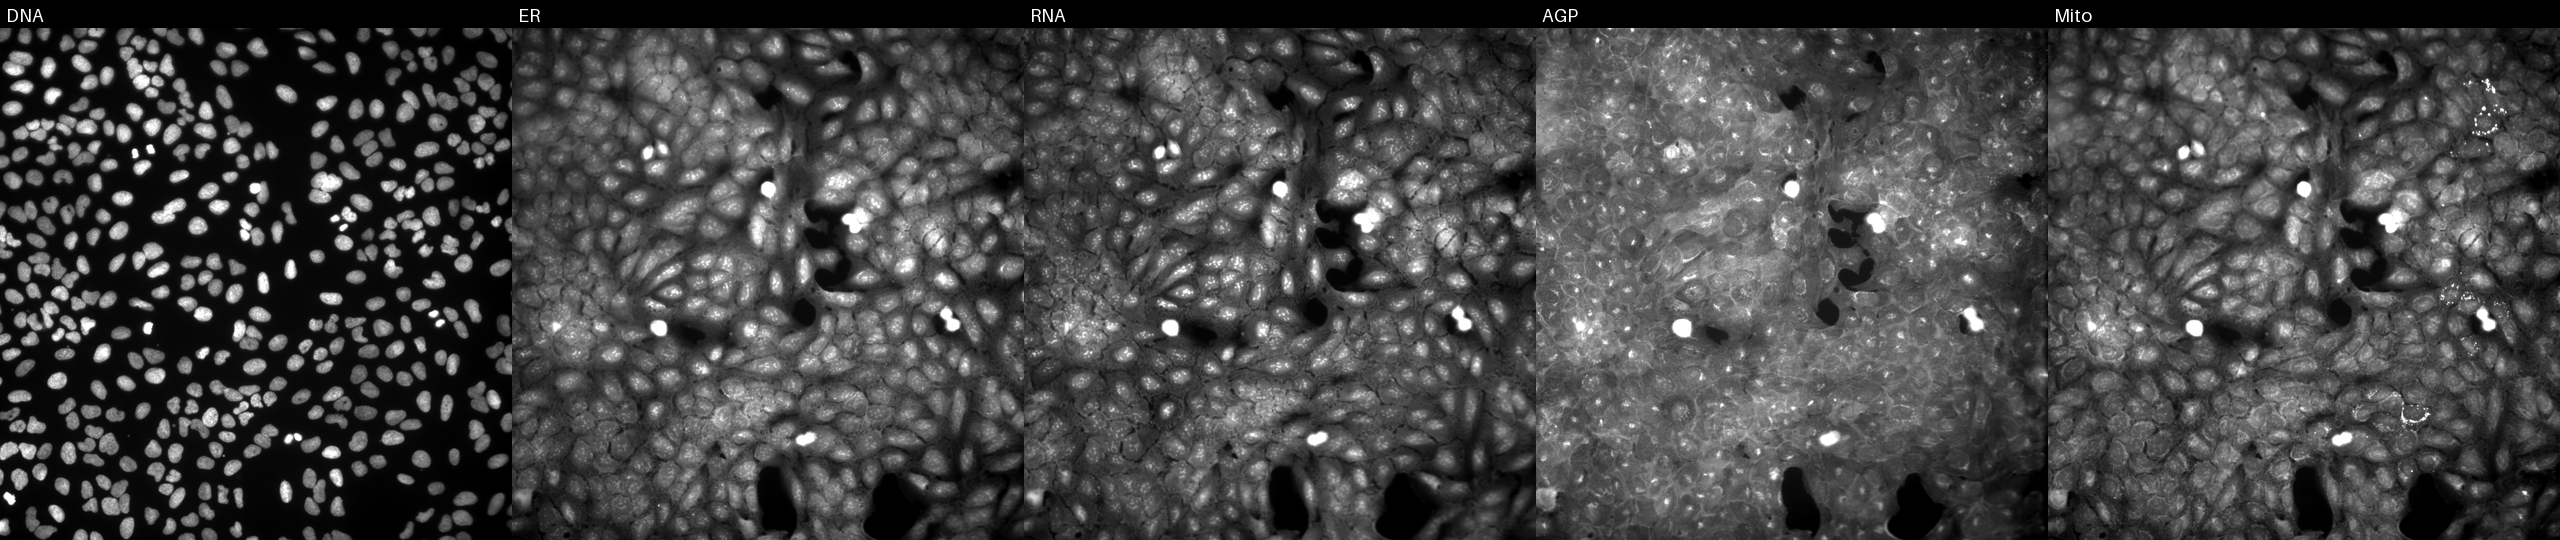
Panels show, left to right, Hoechst 33342, concanavalin A, SYTO 14, phalloidin and WGA, MitoTracker. U2OS osteosarcoma cells exposed to a small-molecule compound. Cell Painting assay, JUMP-CP dataset. Source 9, plate GR00003381, well W36.